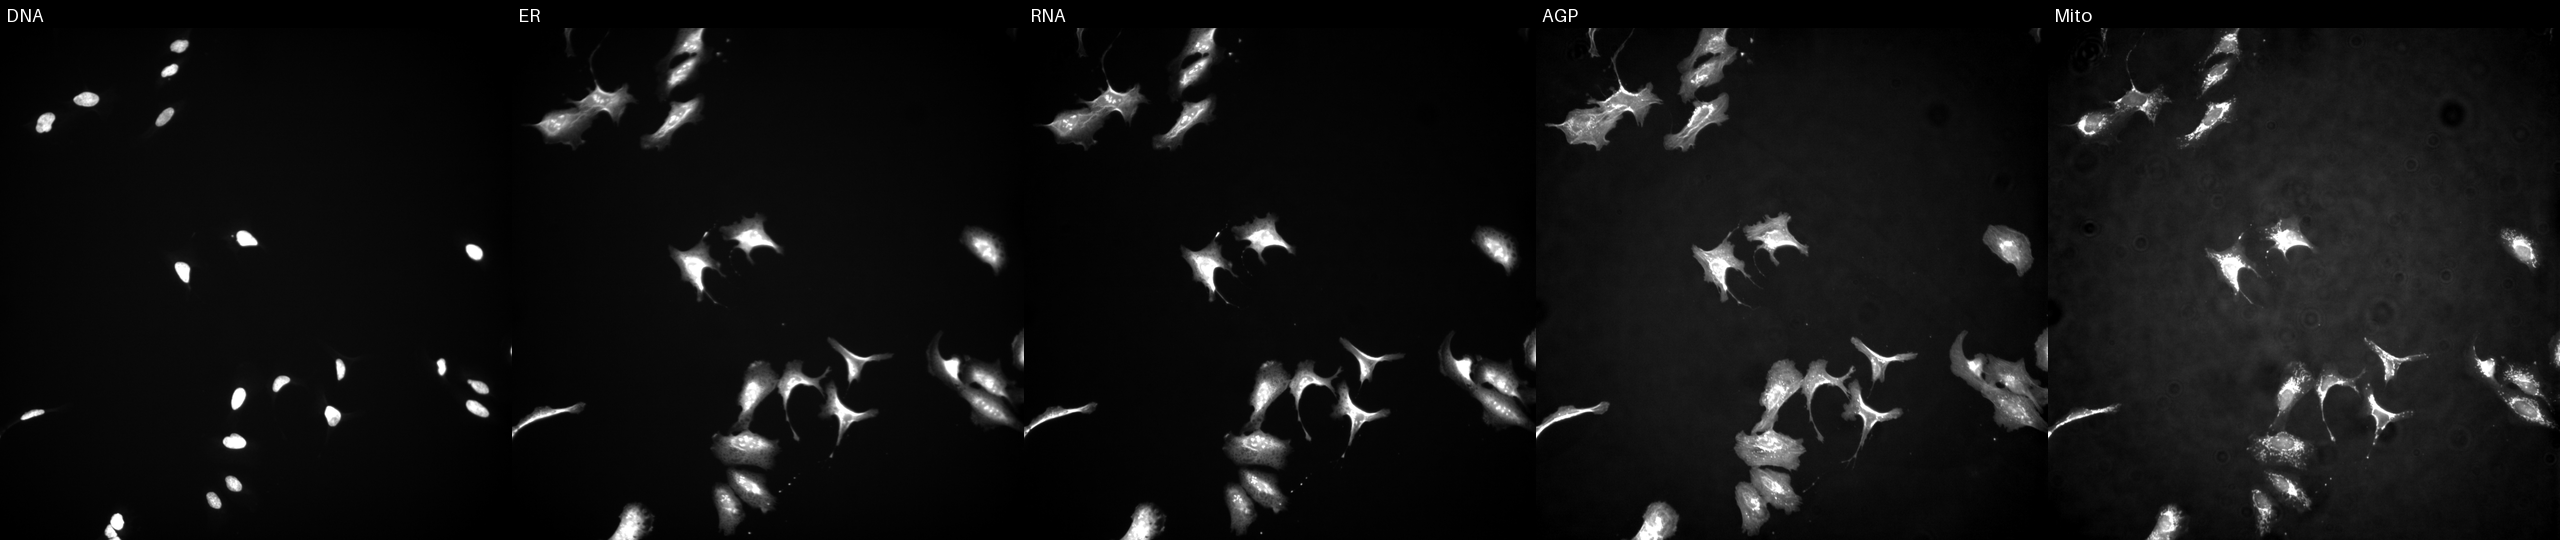
This image strip shows the five Cell Painting channels for a single field of U2OS cells transduced with an ORF construct for ZNF473. Channels (left→right): DNA (nuclei); ER (endoplasmic reticulum); RNA (nucleoli and cytoplasmic RNA); AGP (actin cytoskeleton, Golgi, and plasma membrane); Mito (mitochondria). Source 4, plate BR00117035, well P16.